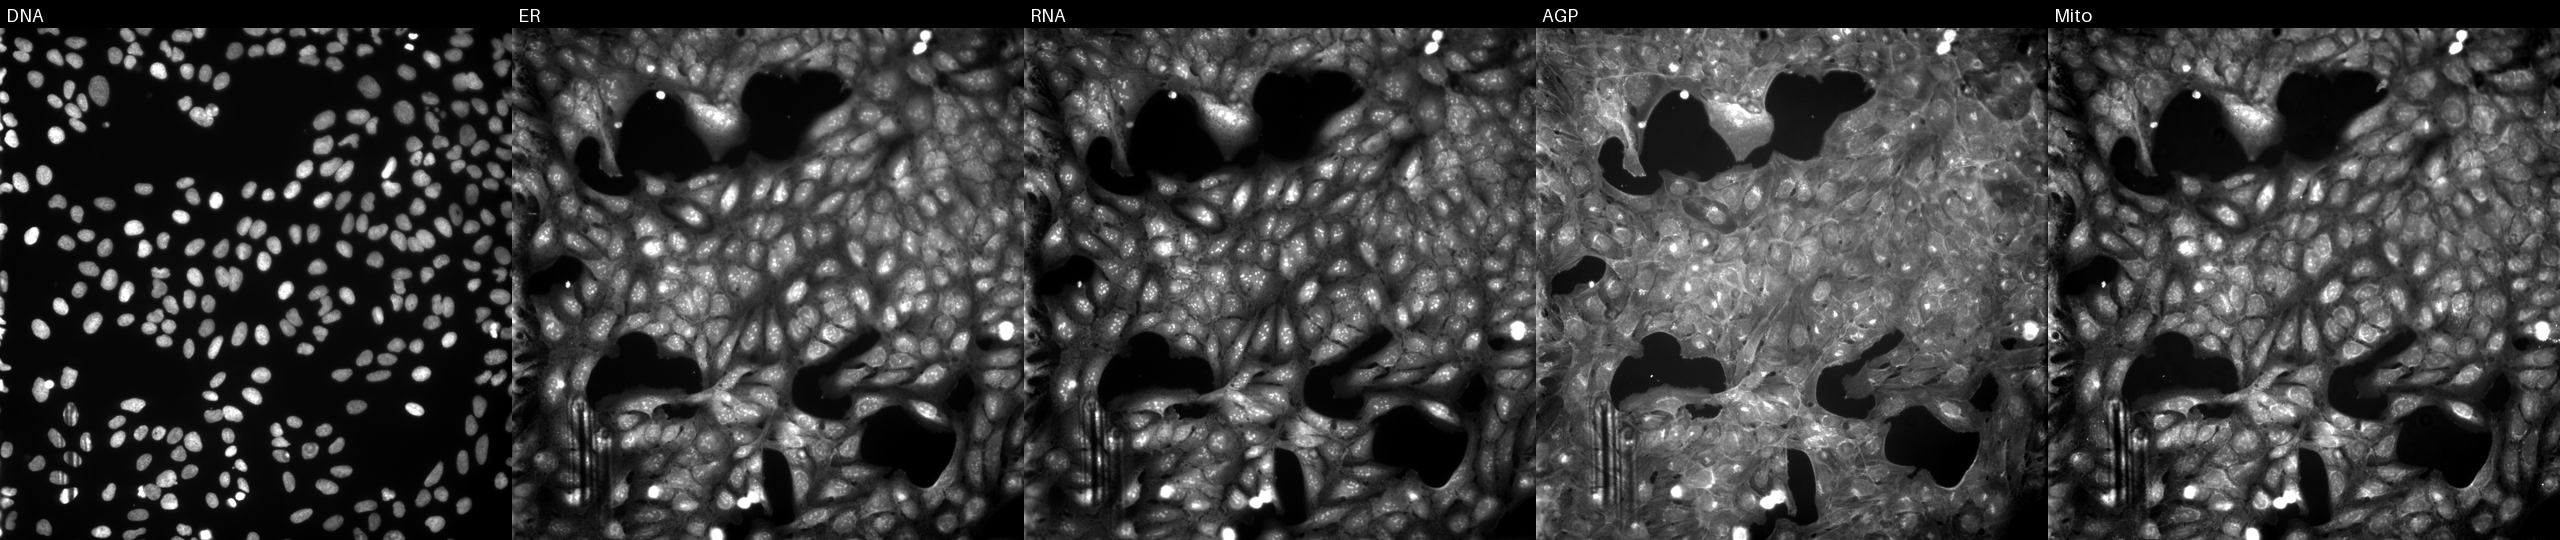
JUMP Cell Painting — COMPOUND plate. U2OS cells exposed to DMSO alone as a negative control (JUMP id JCP2022_033924). From left to right: Hoechst 33342, concanavalin A, SYTO 14, phalloidin and WGA, MitoTracker.